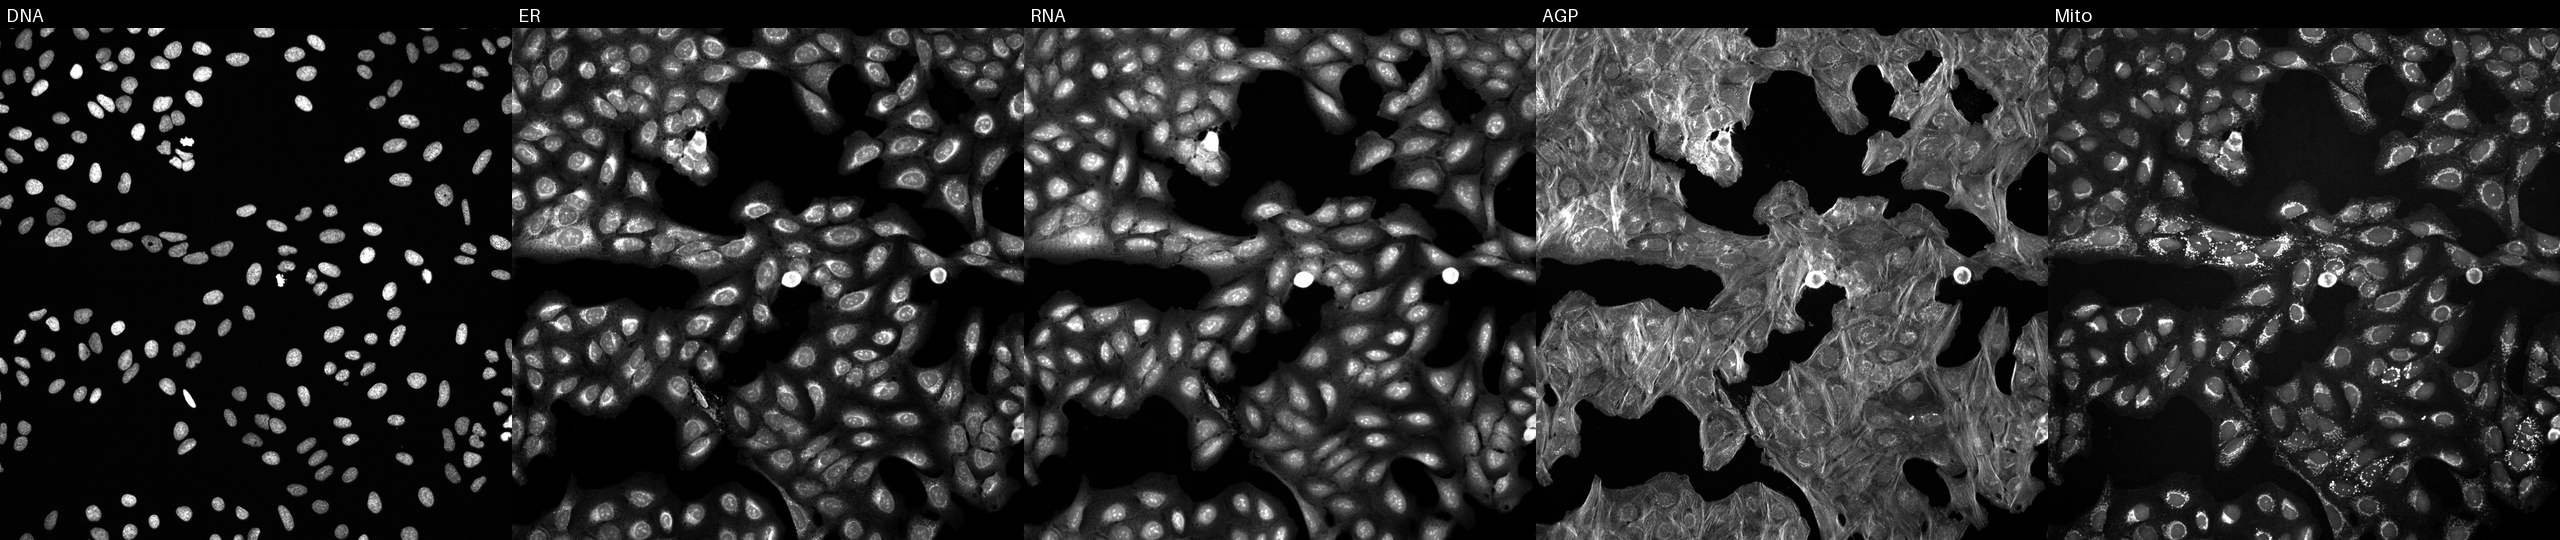
High-content fluorescence microscopy (Cell Painting). Cell line: U2OS. Perturbation: treated with a small-molecule compound (InChIKey PPIPFBJPZKYLQA-UHFFFAOYSA-N). From left to right: DNA, ER, RNA, AGP, and Mito.